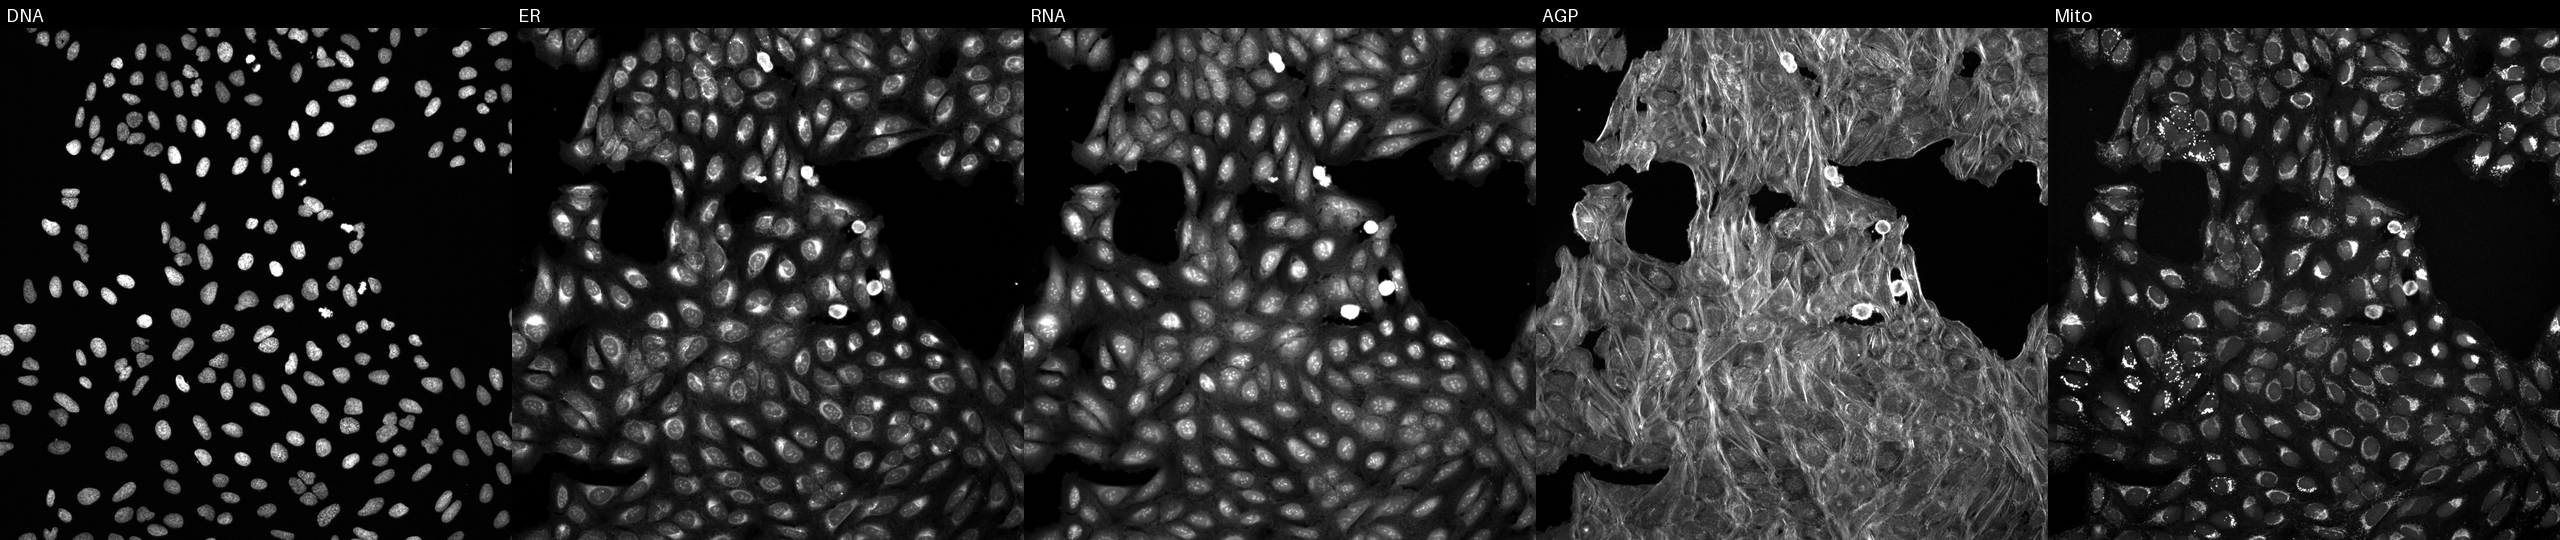
High-content fluorescence microscopy (Cell Painting). Cell line: U2OS. Perturbation: treated with DMSO vehicle only (negative control). Channels (left→right): DNA, ER, RNA, AGP, and Mito. Source 6, plate 110000293081, well H02.